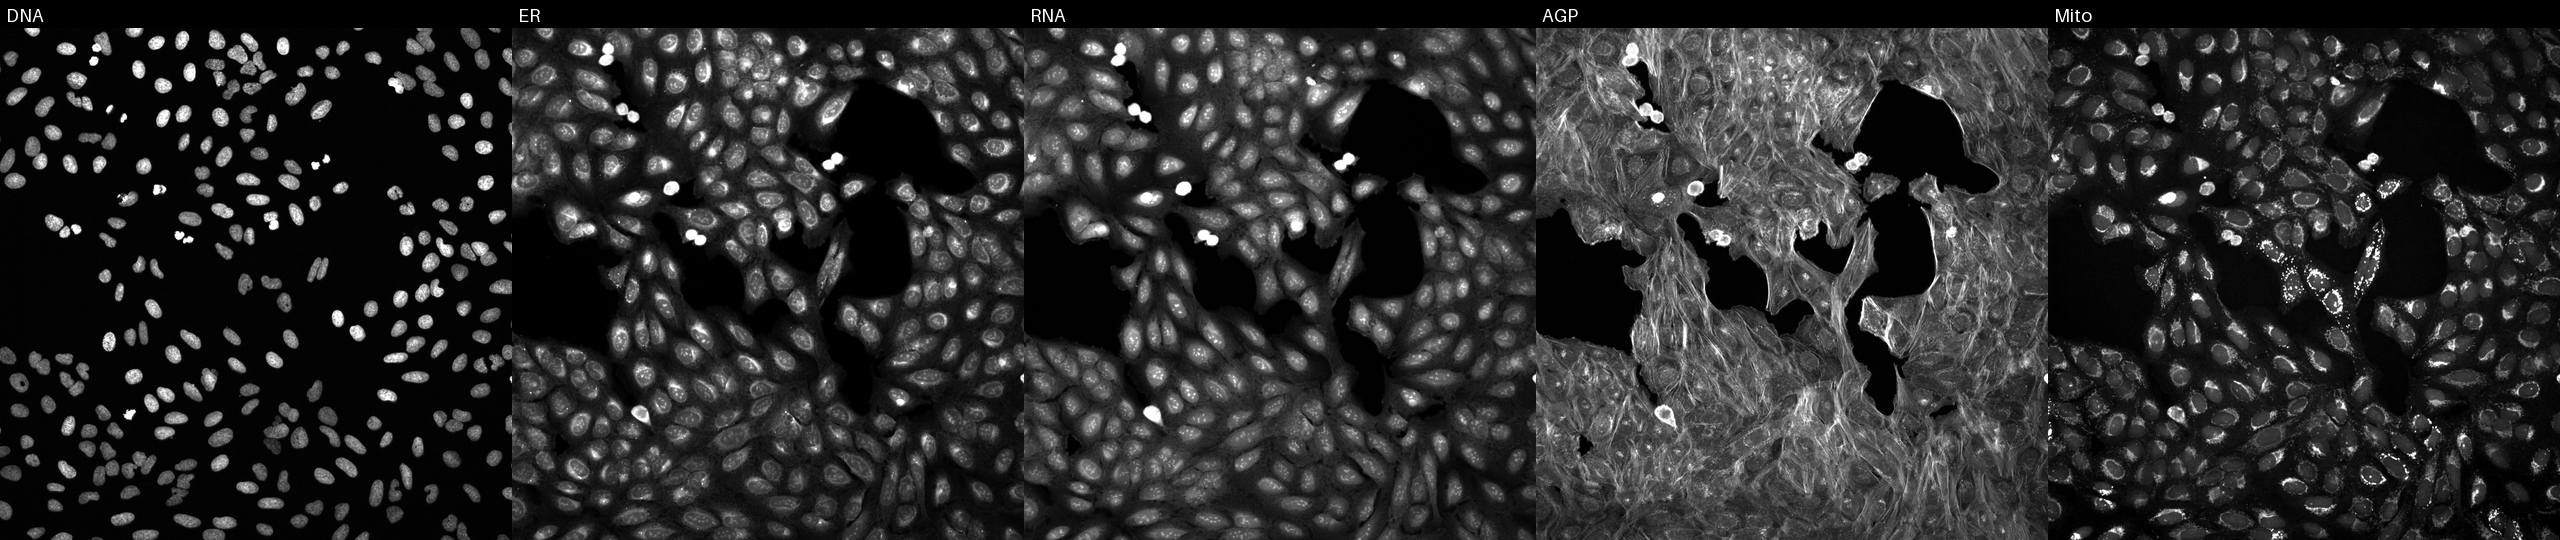
JUMP Cell Painting — COMPOUND plate. U2OS cells treated with a small-molecule compound. From left to right: Hoechst 33342, concanavalin A, SYTO 14, phalloidin and WGA, MitoTracker.